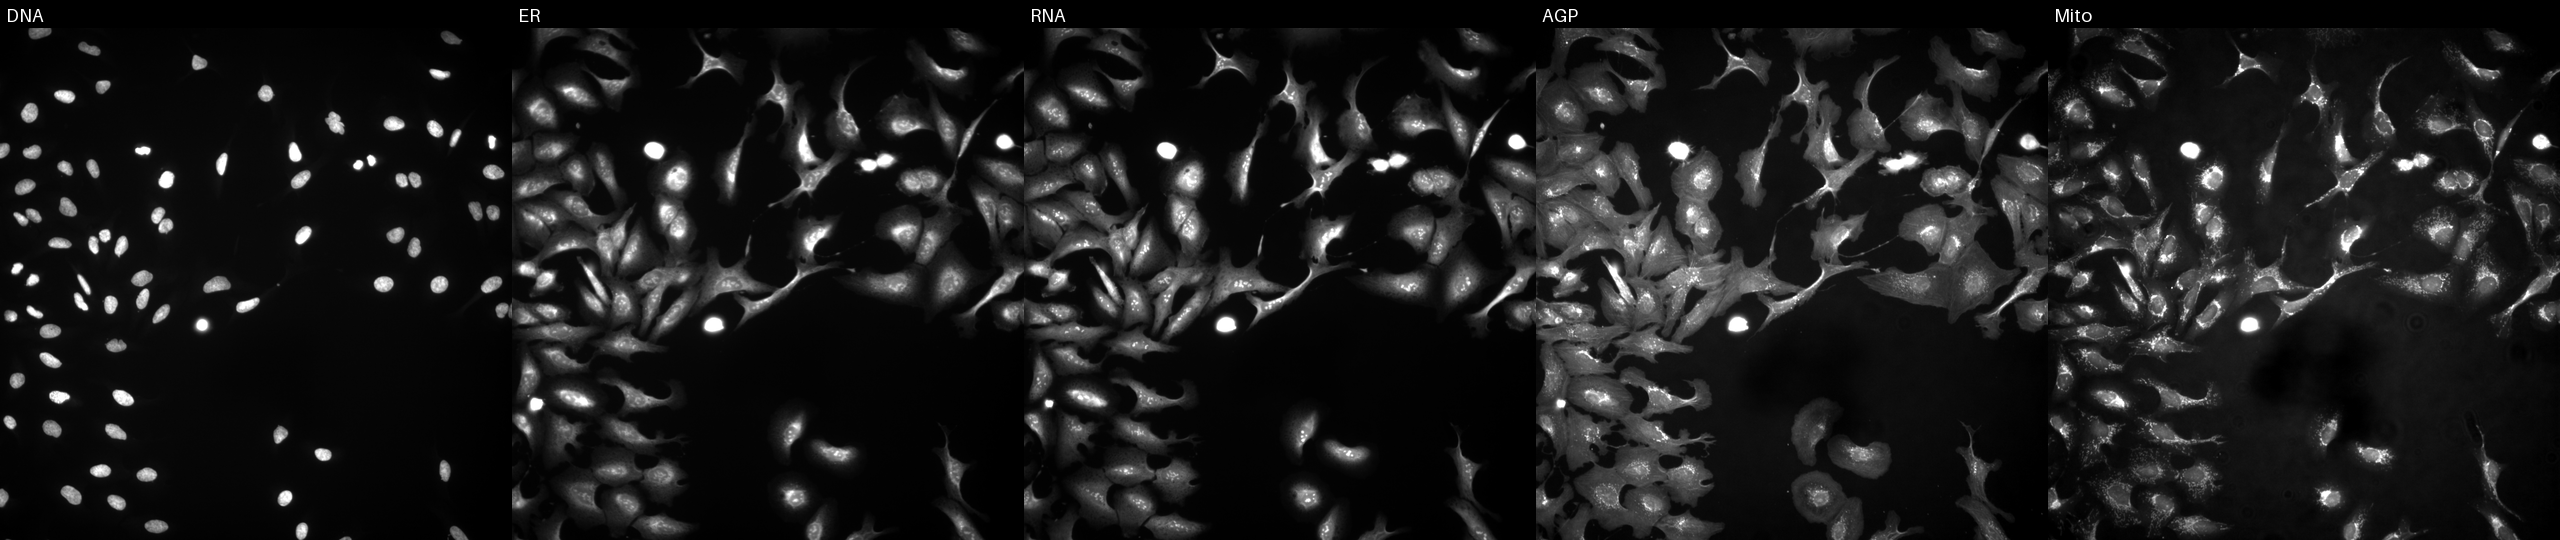
High-content fluorescence microscopy (Cell Painting). Cell line: U2OS. Perturbation: overexpressing LRRFIP1 via ORF transduction. The five panels, left to right, show DNA (nuclei); ER (endoplasmic reticulum); RNA (nucleoli and cytoplasmic RNA); AGP (actin cytoskeleton, Golgi, and plasma membrane); Mito (mitochondria).